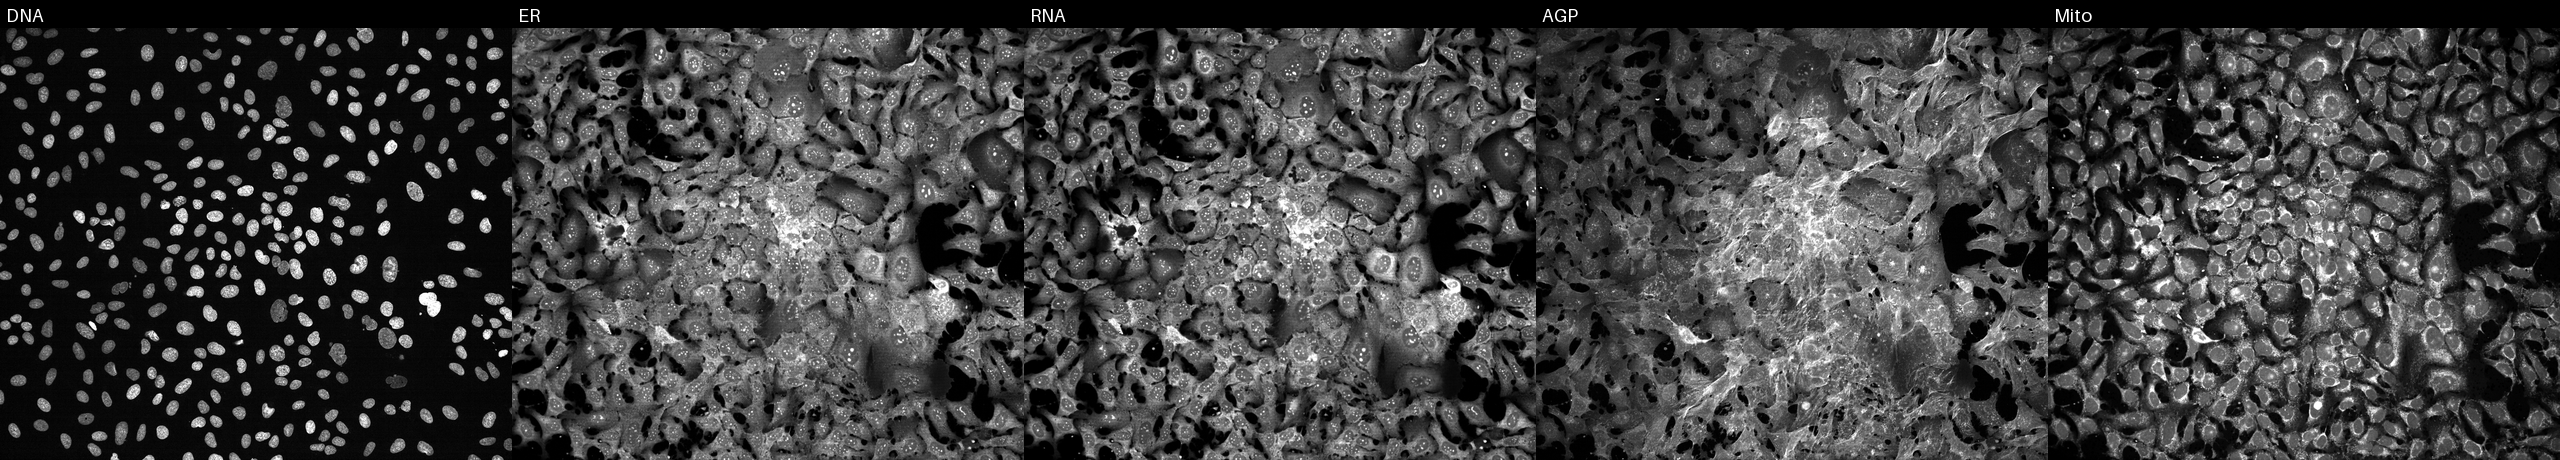
High-content fluorescence microscopy (Cell Painting). Cell line: U2OS. Perturbation: treated with FK-866 (positive-control compound) (JUMP id JCP2022_046054). Channels (left→right): Hoechst 33342, concanavalin A, SYTO 14, phalloidin and WGA, MitoTracker. Source 13, plate CP-CC9-R6-19, well H24.